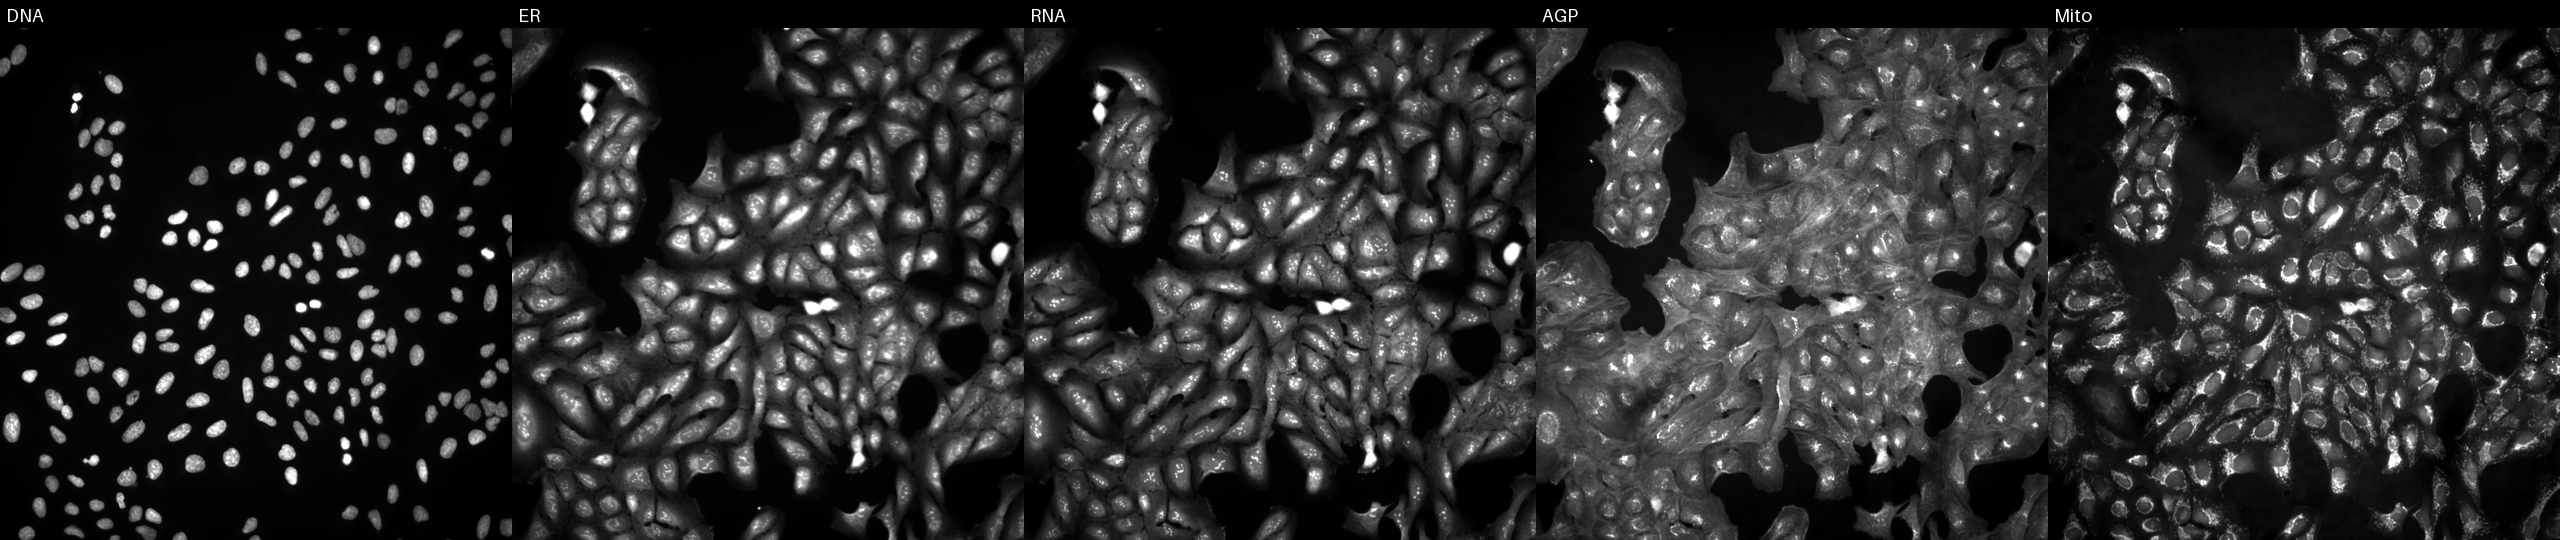
Panels show, left to right, DNA, ER, RNA, AGP, and Mito. U2OS osteosarcoma cells in an empty control well (no perturbation). Cell Painting assay, JUMP-CP dataset. Source 4, plate BR00123946, well G16.